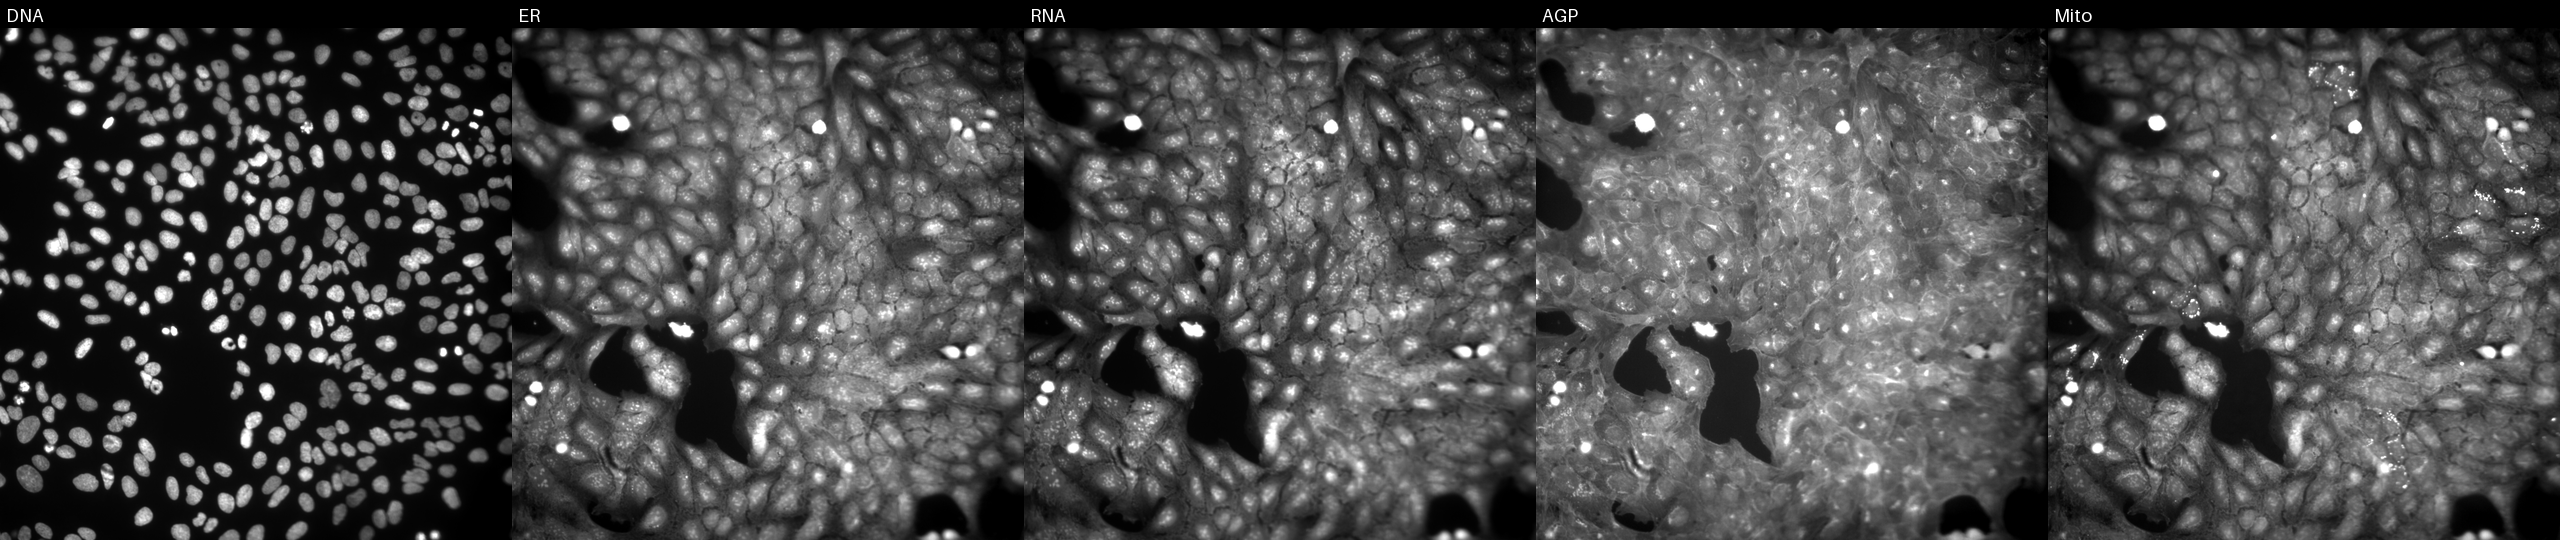
JUMP Cell Painting — COMPOUND plate. U2OS cells perturbed with a small-molecule compound (InChIKey JPWAUTRDHFNTRD-UHFFFAOYSA-N). The five panels, left to right, show Hoechst 33342, concanavalin A, SYTO 14, phalloidin and WGA, MitoTracker.